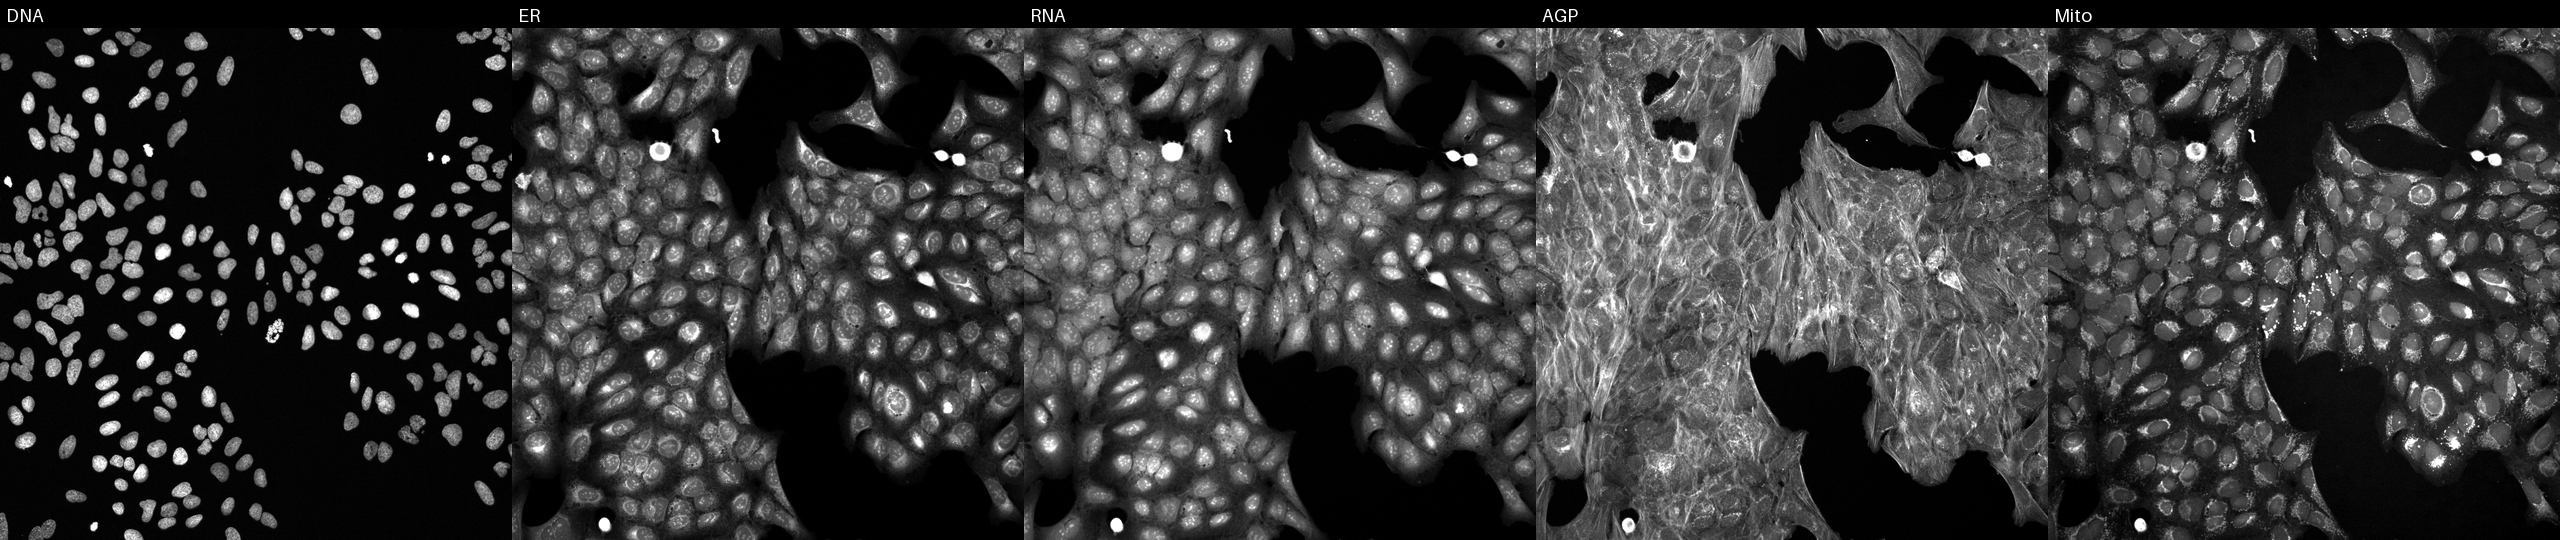
U2OS cells, Cell Painting assay, exposed to a small-molecule compound (InChIKey OAVGBZOFDPFGPJ-UHFFFAOYSA-N) (JUMP id JCP2022_062592). The five panels, left to right, show DNA, ER, RNA, AGP, and Mito. Each panel is percentile-stretched 16-bit fluorescence. Source 6, plate 110000294901, well N03.